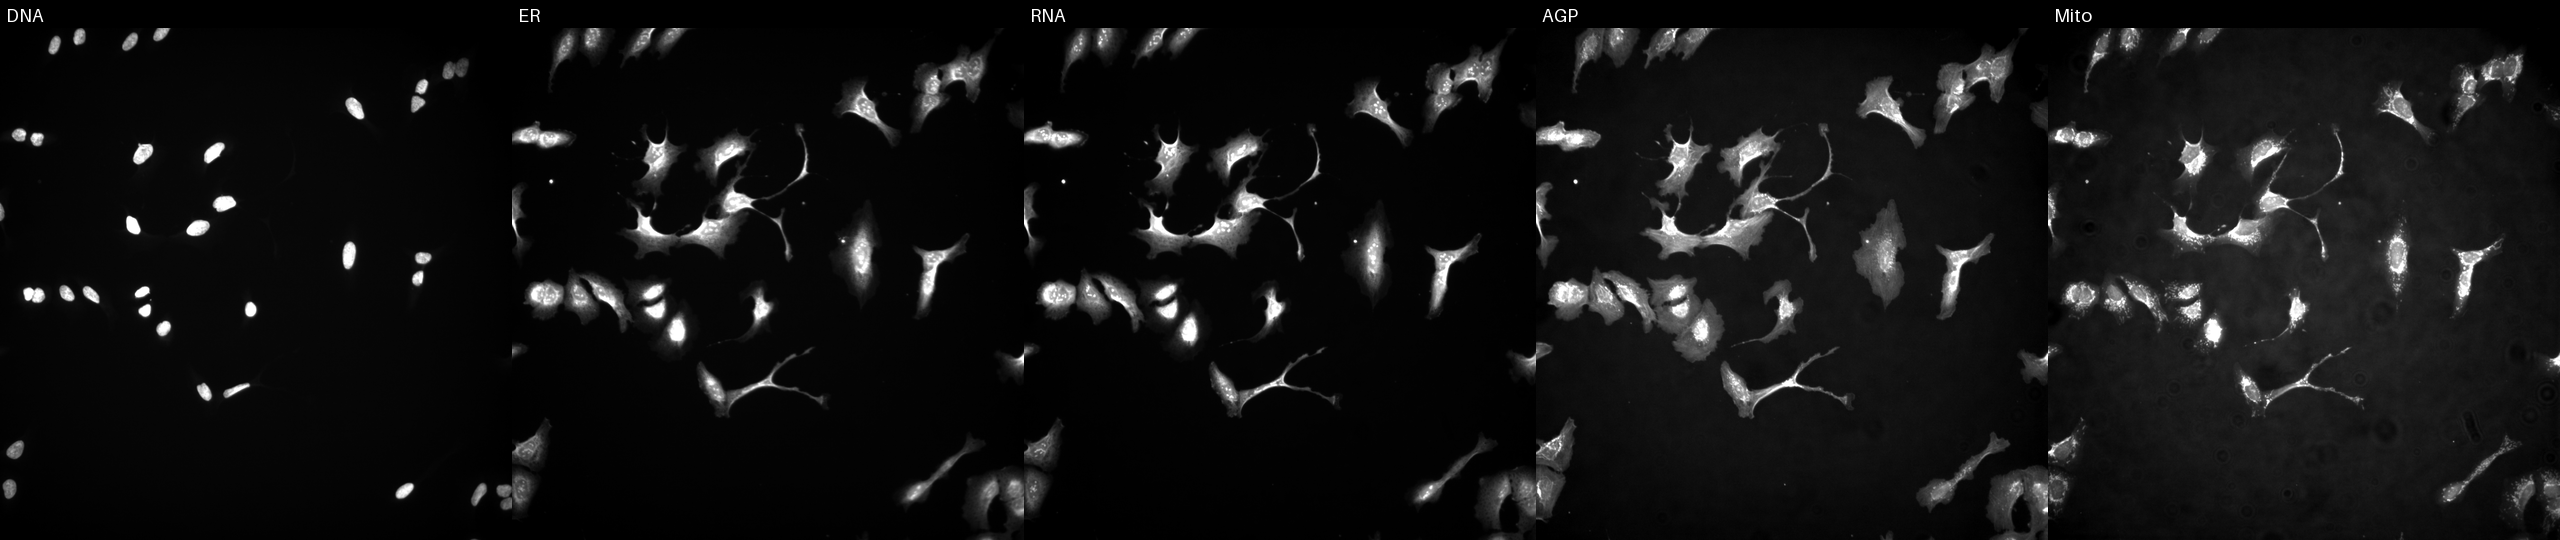
U2OS cells, Cell Painting assay, transduced with an ORF construct for LFNG. Channels (left→right): DNA, ER, RNA, AGP, and Mito. Each panel is percentile-stretched 16-bit fluorescence. Source 4, plate BR00124787, well N16.